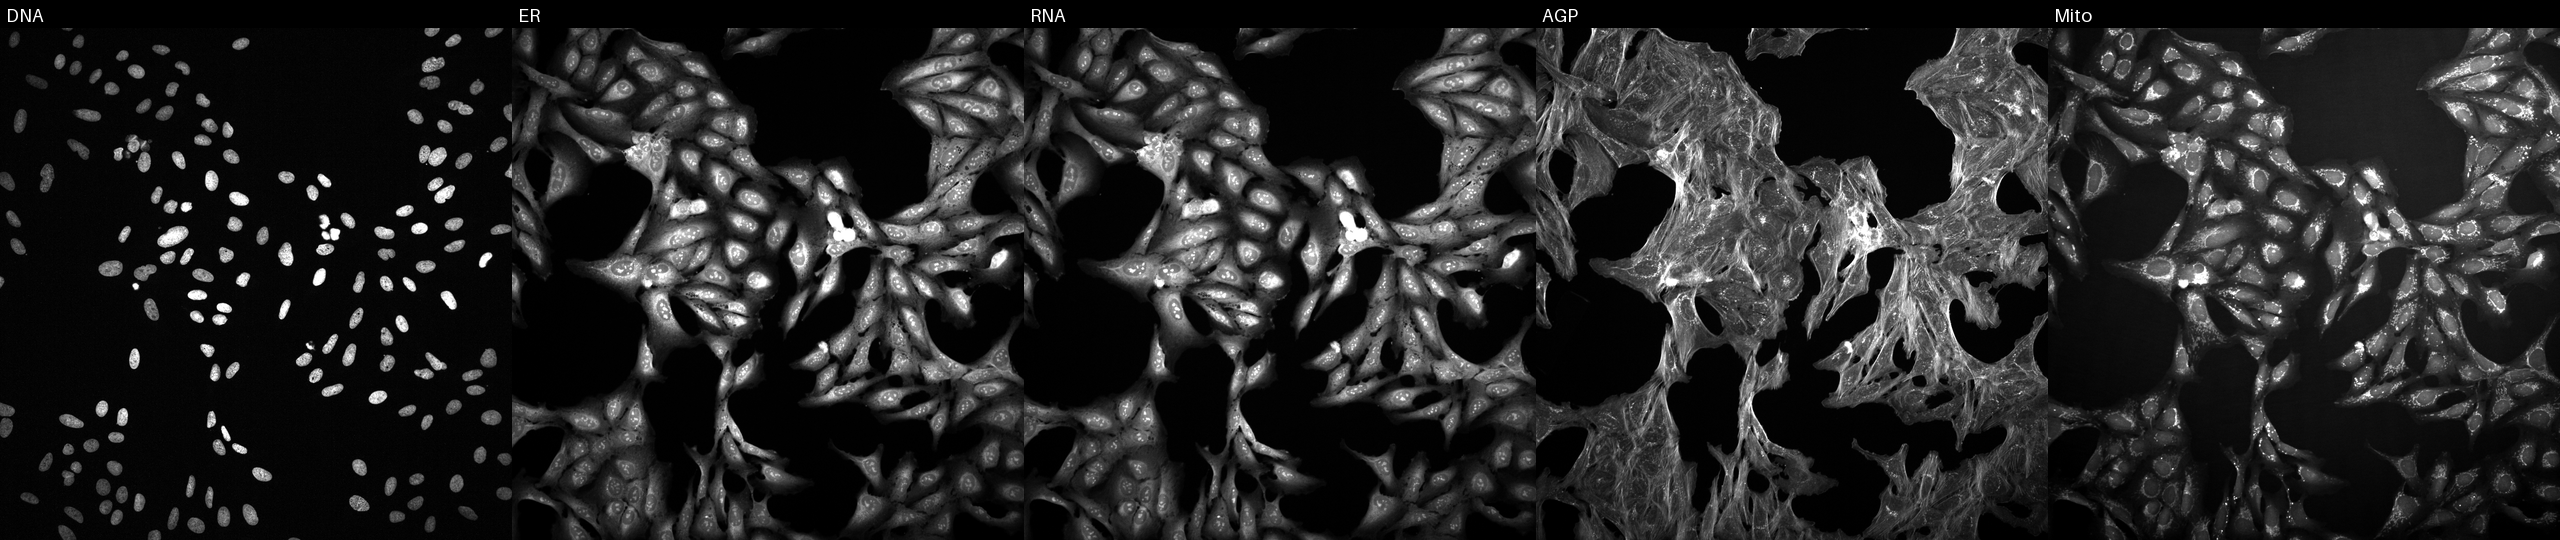
This image strip shows the five Cell Painting channels for a single field of U2OS cells perturbed with a small-molecule compound (InChIKey XFILPEOLDIKJHX-UHFFFAOYSA-N) [SMILES: CNC(=O)C(Cc1ccccc1)NC(=O)C(CC(C)C)C(CSc1cccs1)C(O)=NO] (JUMP id JCP2022_103291). The five panels, left to right, show DNA (nuclei); ER (endoplasmic reticulum); RNA (nucleoli and cytoplasmic RNA); AGP (actin cytoskeleton, Golgi, and plasma membrane); Mito (mitochondria). Source 2, plate 1053597936, well G20.